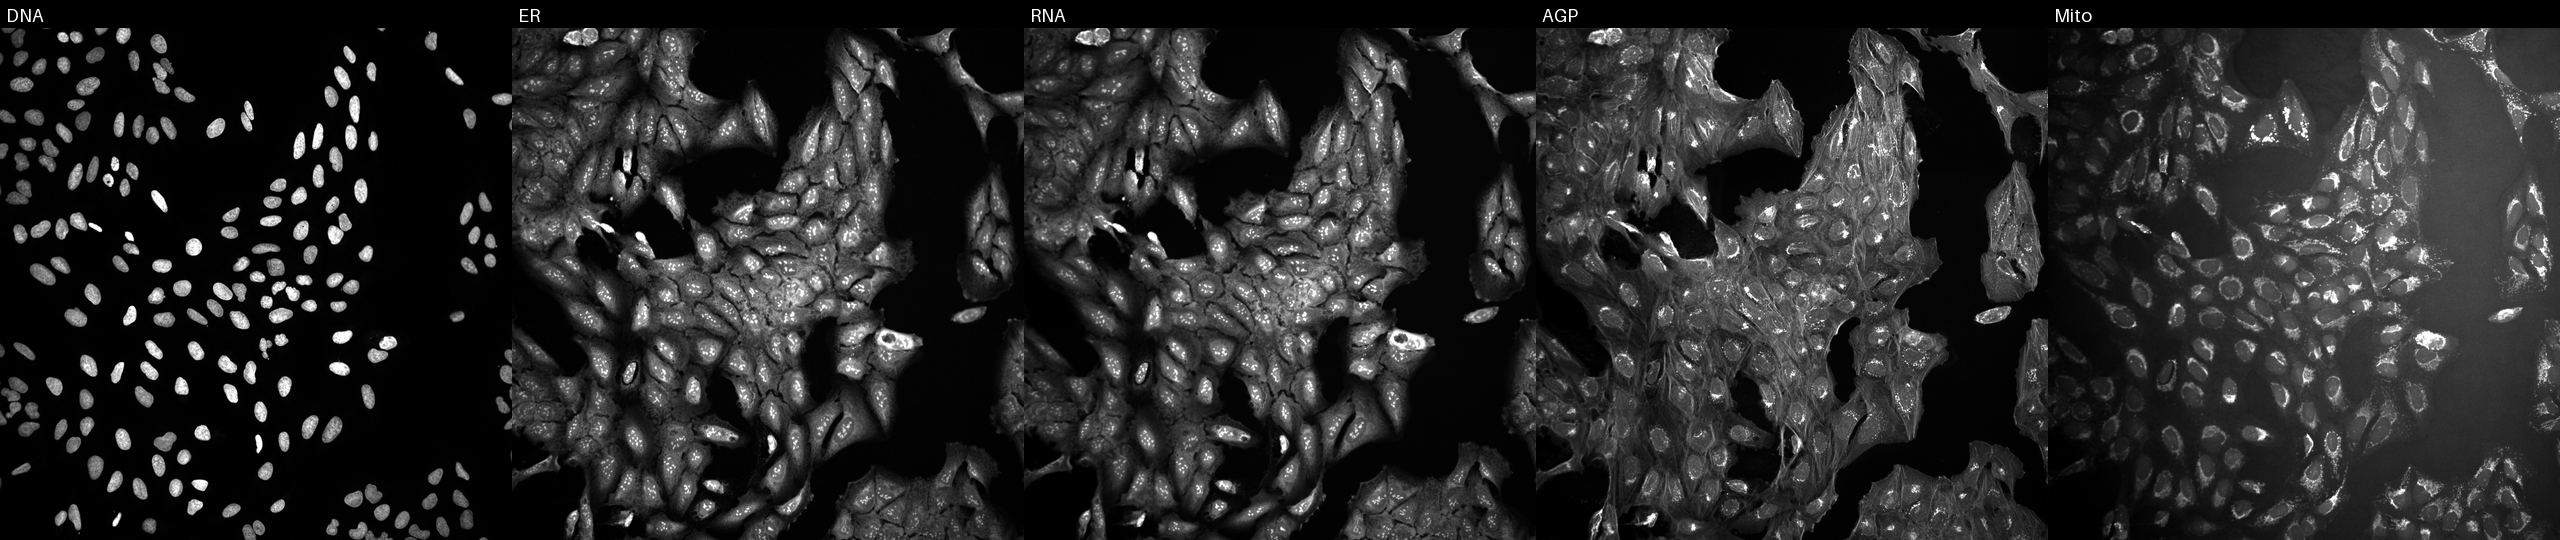
The five panels, left to right, show DNA (nuclei); ER (endoplasmic reticulum); RNA (nucleoli and cytoplasmic RNA); AGP (actin cytoskeleton, Golgi, and plasma membrane); Mito (mitochondria). U2OS osteosarcoma cells treated with a small-molecule compound (InChIKey VQBRHKNSGVIPJV-UHFFFAOYSA-N) (JUMP id JCP2022_095561). Cell Painting assay, JUMP-CP dataset. Source 10, plate Dest210531-152149, well I20.